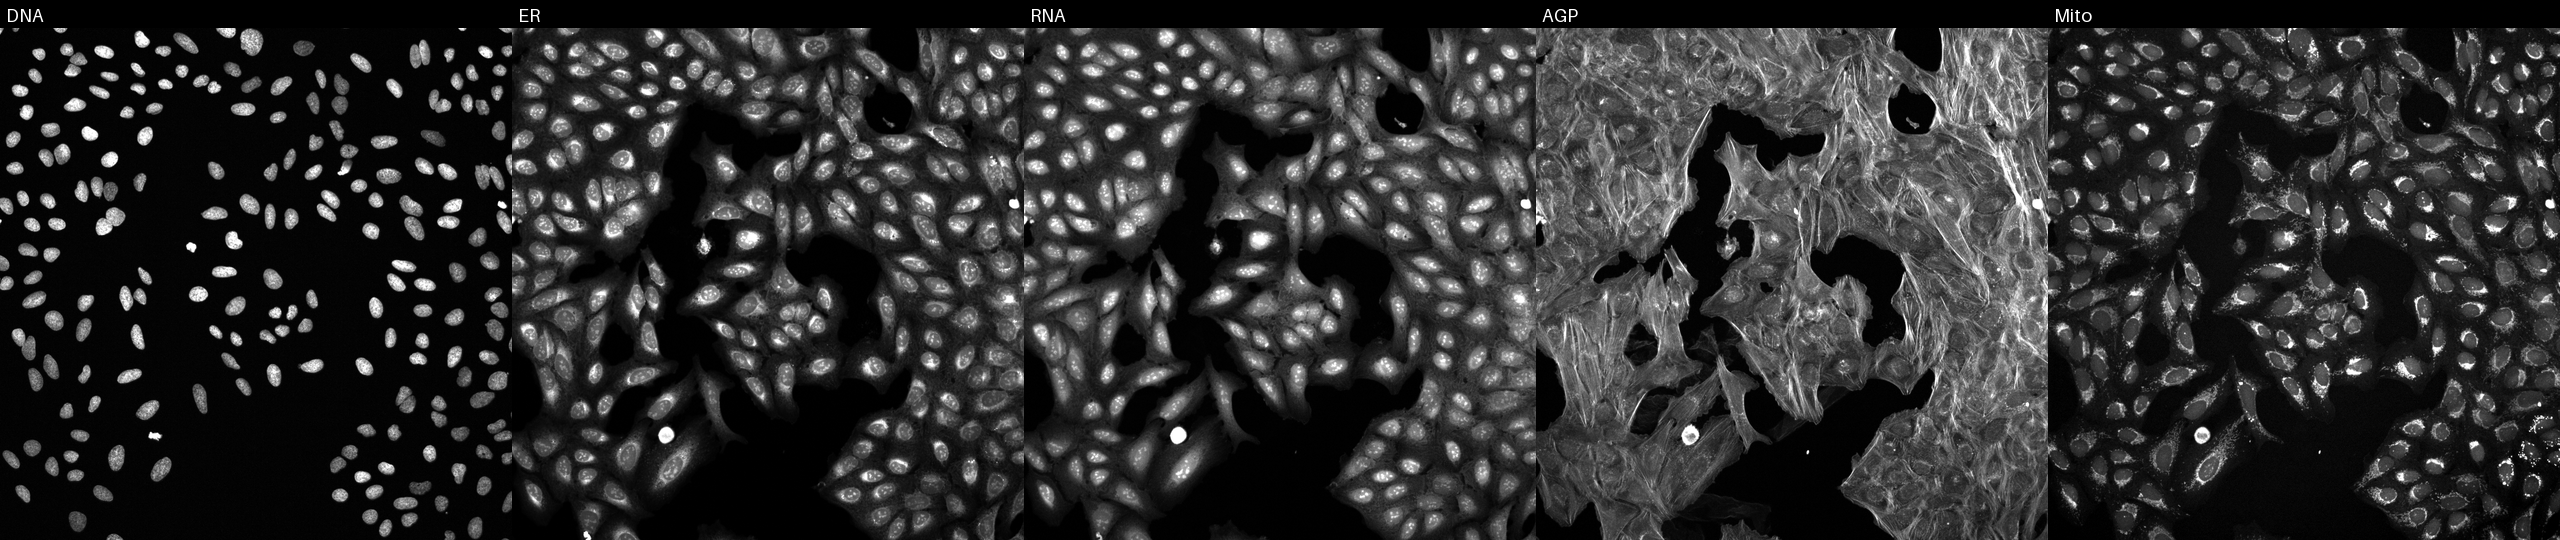
U2OS cells, Cell Painting assay, perturbed with a small-molecule compound (InChIKey UNFRMYFKVAQFBA-UHFFFAOYSA-N) (JUMP id JCP2022_090299). From left to right: DNA, ER, RNA, AGP, and Mito. Each panel is percentile-stretched 16-bit fluorescence.